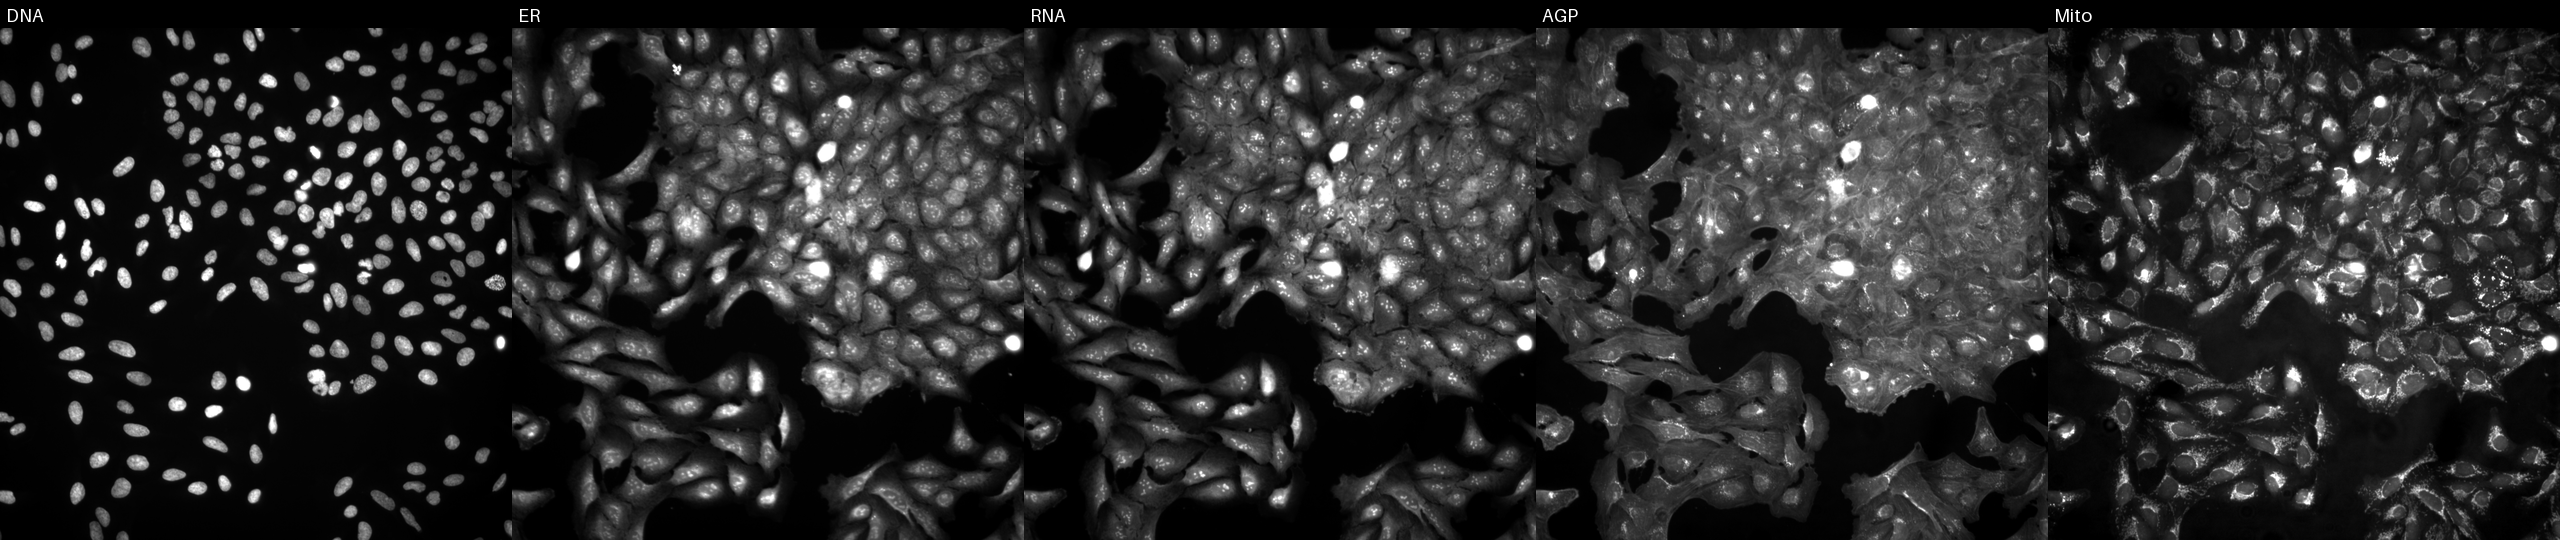
U2OS cells, Cell Painting assay, in an empty control well (no perturbation) (JUMP id JCP2022_999999). The five panels, left to right, show Hoechst 33342, concanavalin A, SYTO 14, phalloidin and WGA, MitoTracker. Each panel is percentile-stretched 16-bit fluorescence.